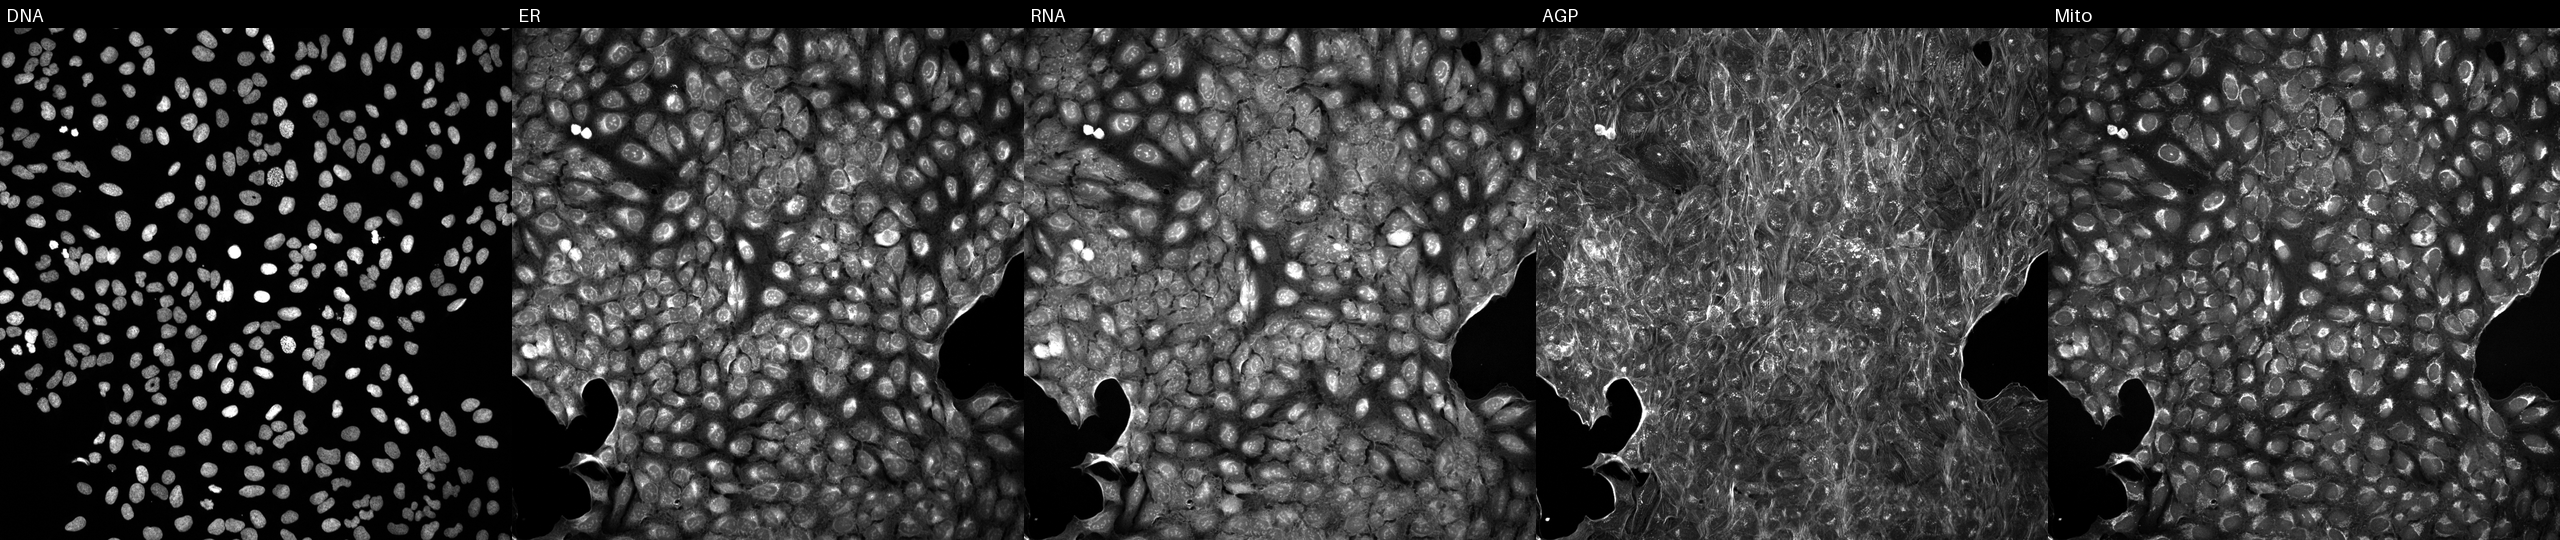
Five-channel Cell Painting image of U2OS cells exposed to a small-molecule compound [SMILES: COc1cc2[nH]c(N3CCN(C(=O)C4CCCO4)CC3)nc(=N)c2cc1OC]. The five panels, left to right, show Hoechst 33342, concanavalin A, SYTO 14, phalloidin and WGA, MitoTracker.